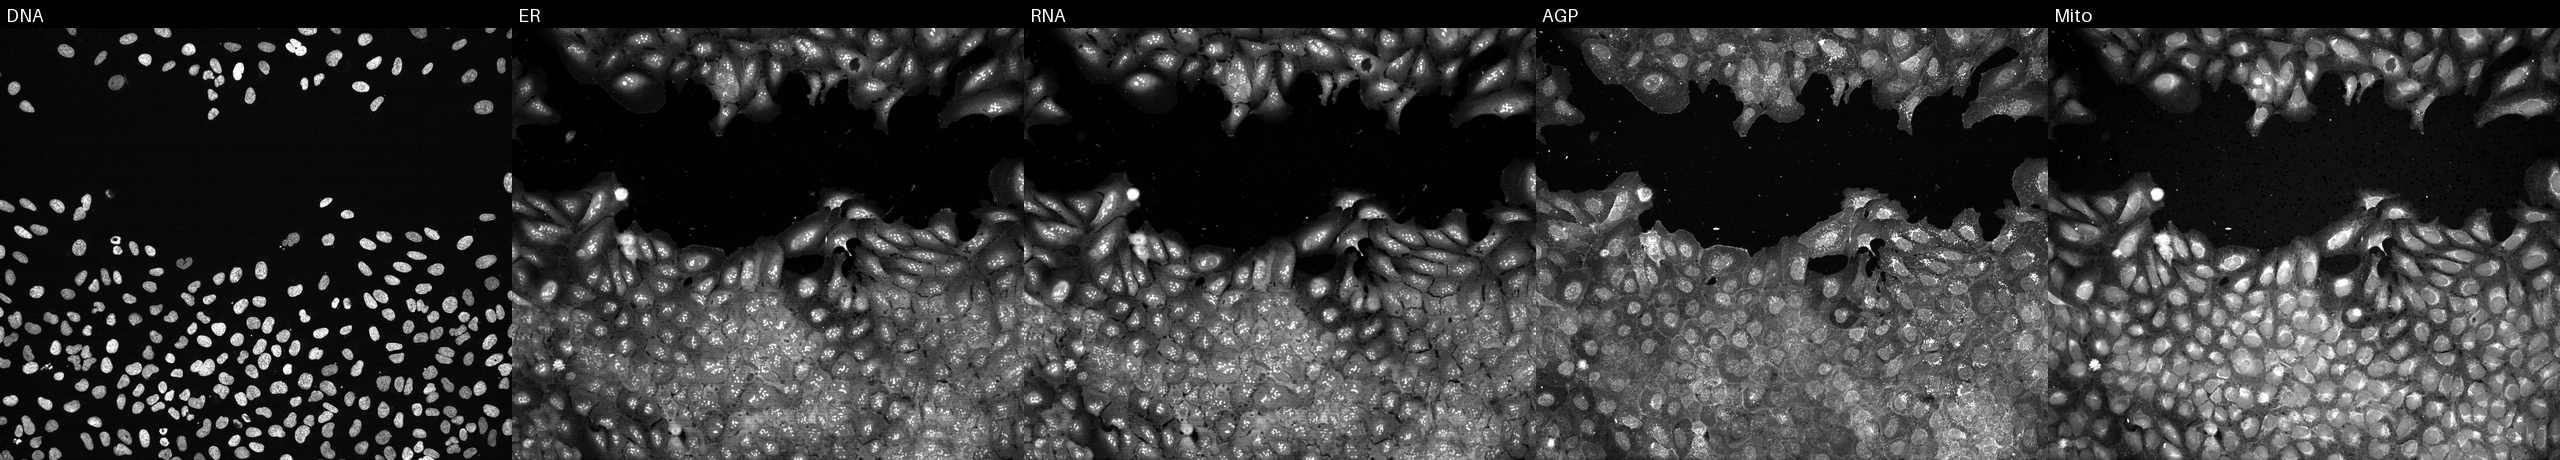
U2OS cells, Cell Painting assay, following CRISPR knockout of SLC2A2. Panels show, left to right, DNA, ER, RNA, AGP, and Mito. Each panel is percentile-stretched 16-bit fluorescence. Source 13, plate CP-CC9-R1-02, well B14.